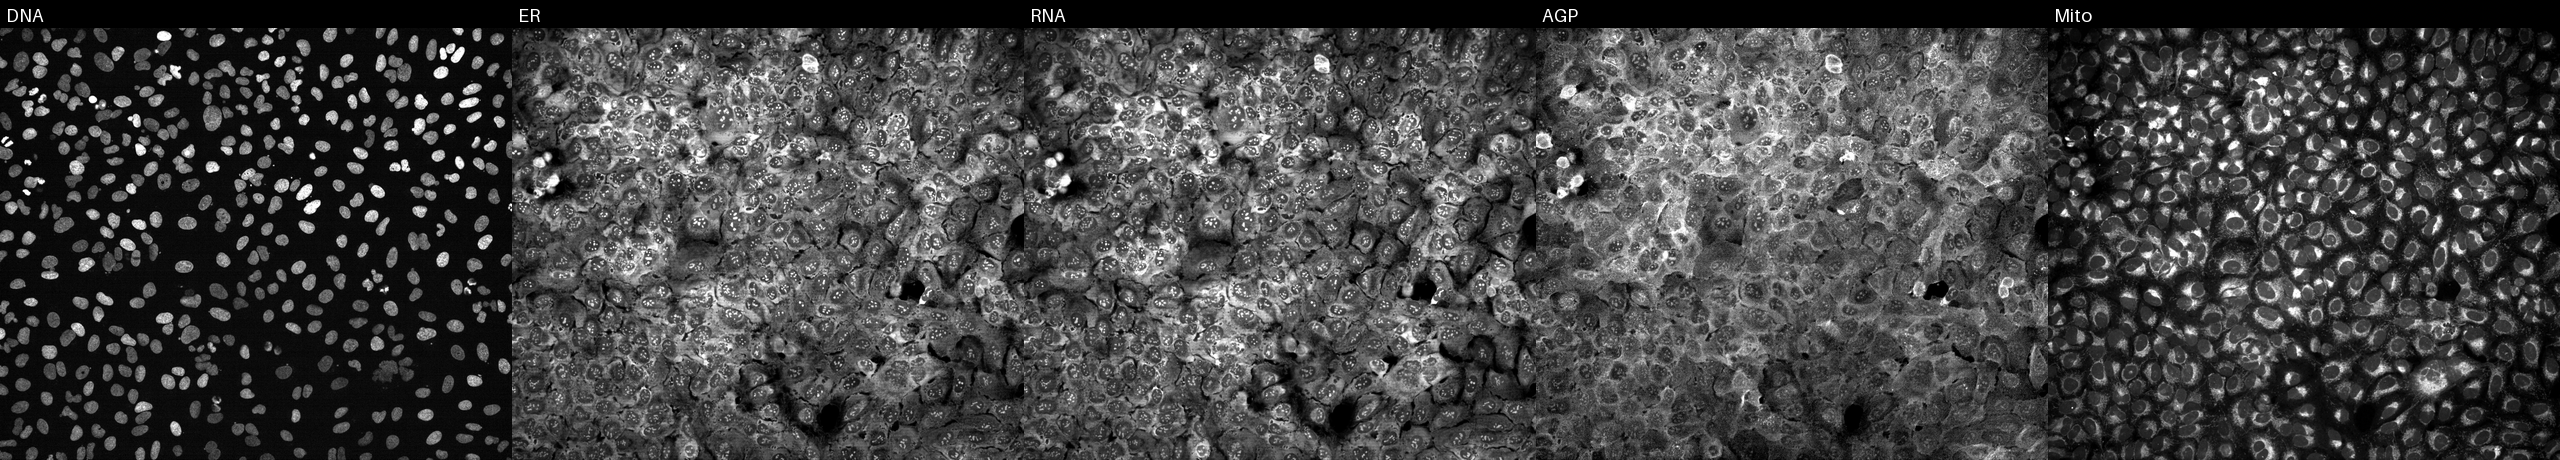
This image strip shows the five Cell Painting channels for a single field of U2OS cells with CA14 knocked out by CRISPR (JUMP id JCP2022_800976). From left to right: Hoechst 33342, concanavalin A, SYTO 14, phalloidin and WGA, MitoTracker.